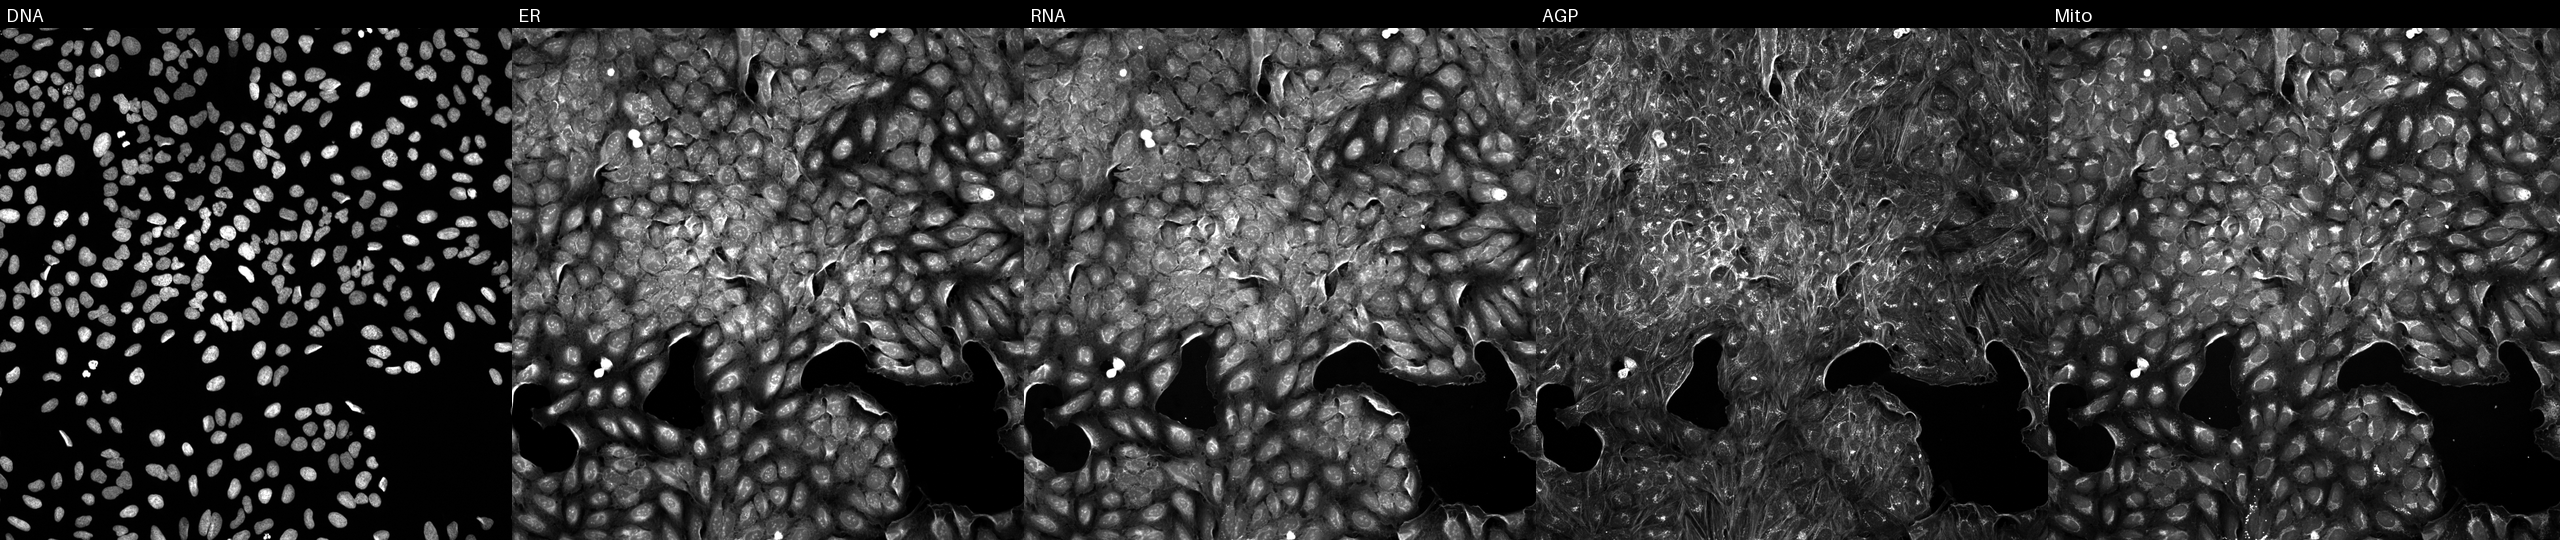
High-content fluorescence microscopy (Cell Painting). Cell line: U2OS. Perturbation: exposed to a small-molecule compound [SMILES: C1CCC2C(C1)OCCN2Cc1nnc(C2CC2)o1] (JUMP id JCP2022_098743). Channels (left→right): Hoechst 33342, concanavalin A, SYTO 14, phalloidin and WGA, MitoTracker. Source 5, plate APTJUM106, well N22.